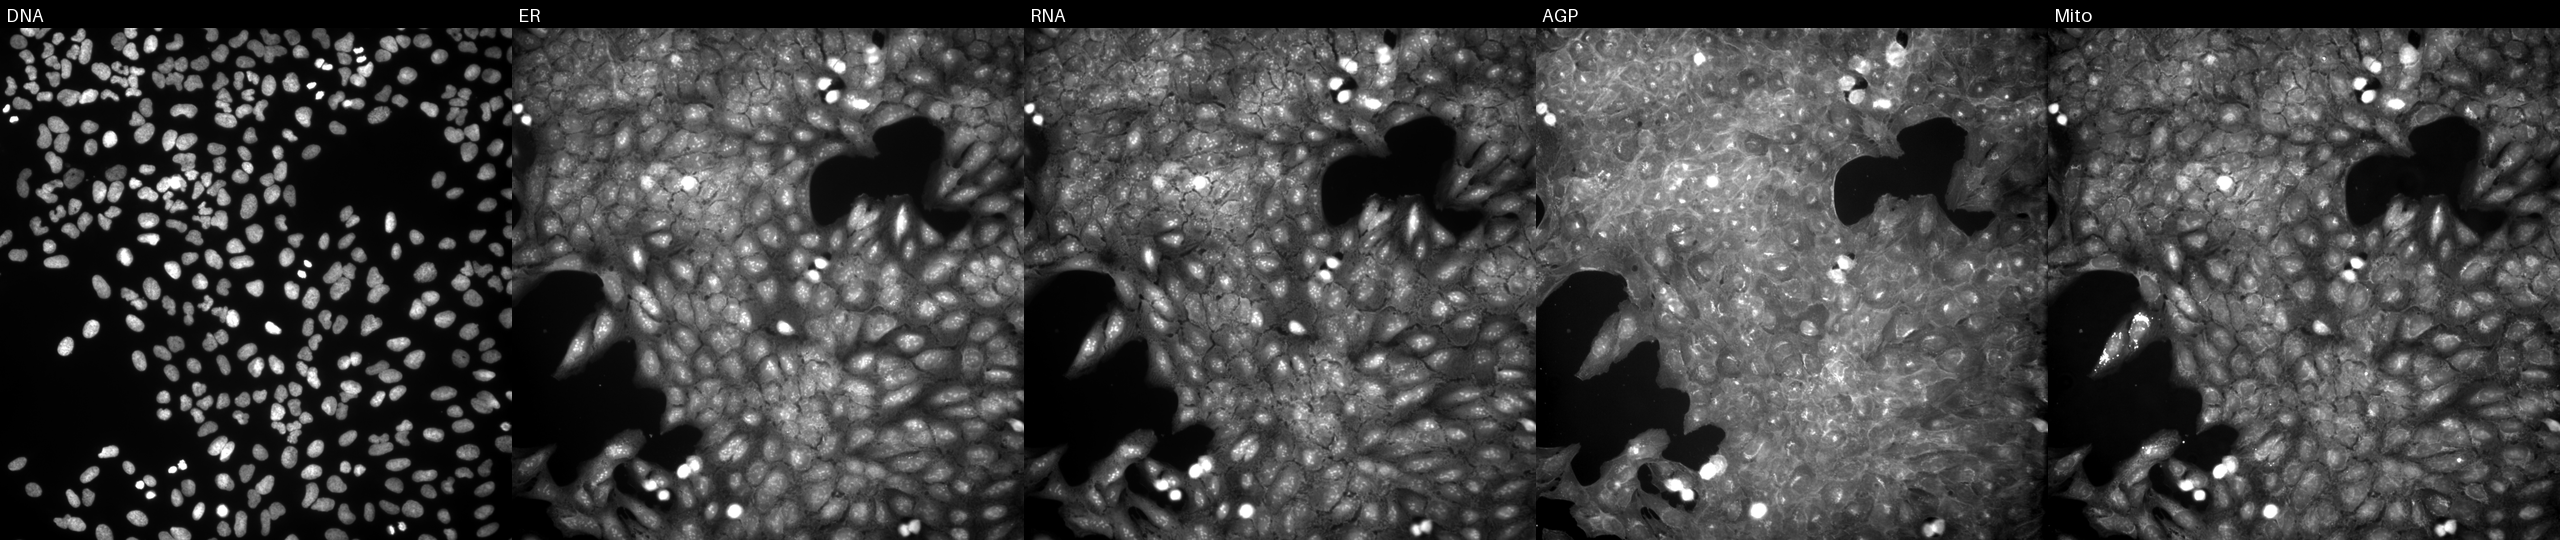
This image strip shows the five Cell Painting channels for a single field of U2OS cells exposed to a small-molecule compound (JUMP id JCP2022_104592). The five panels, left to right, show Hoechst 33342, concanavalin A, SYTO 14, phalloidin and WGA, MitoTracker.